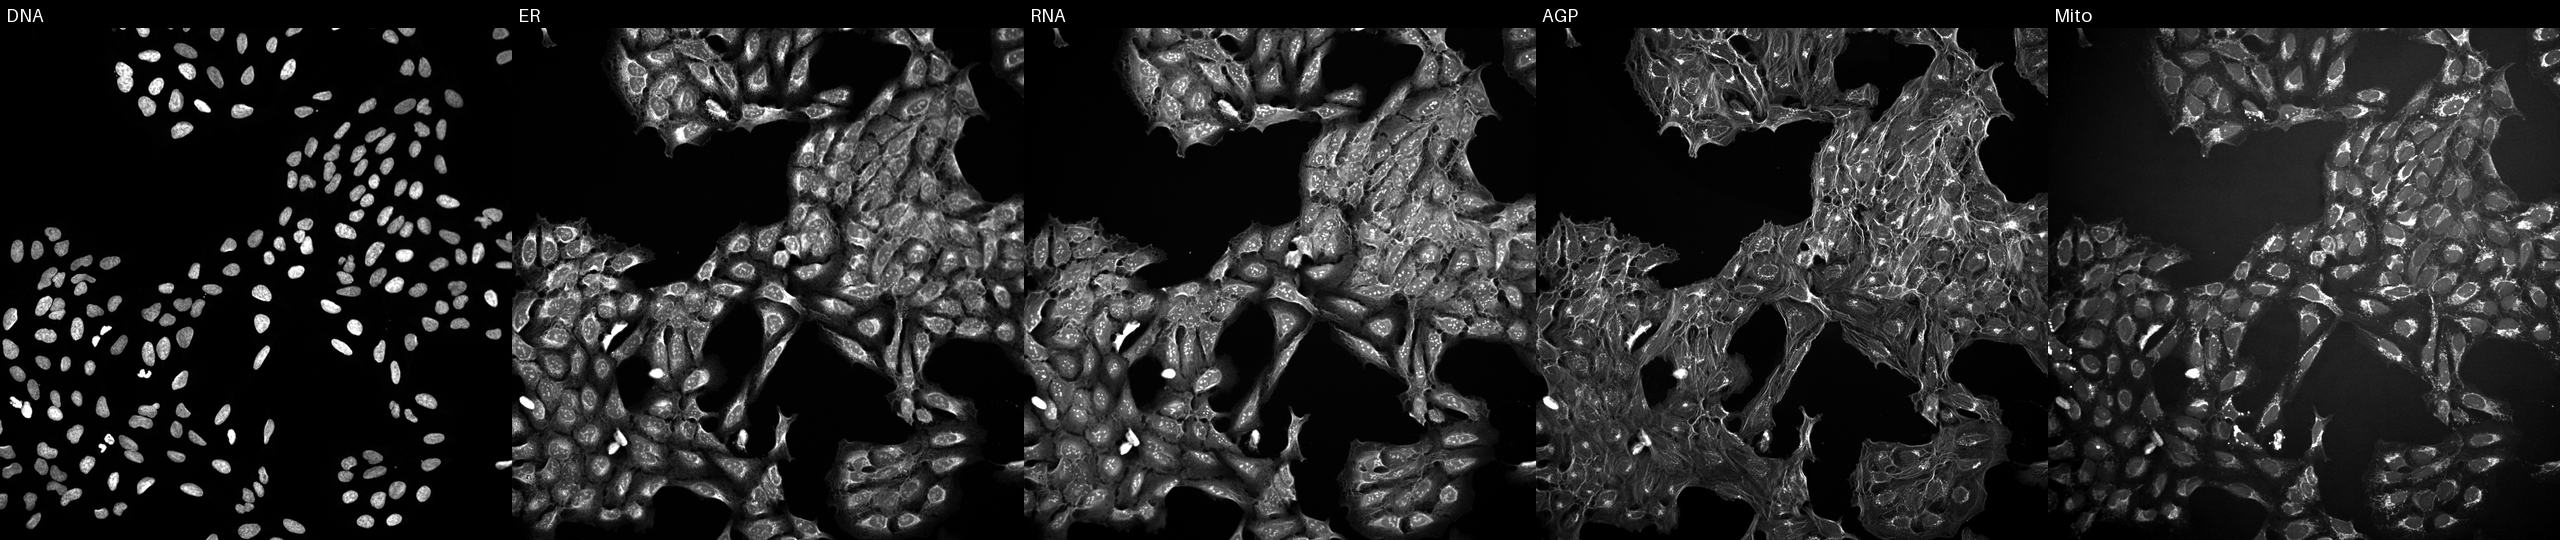
This image strip shows the five Cell Painting channels for a single field of U2OS cells in an empty control well (no perturbation). Channels (left→right): DNA (nuclei); ER (endoplasmic reticulum); RNA (nucleoli and cytoplasmic RNA); AGP (actin cytoskeleton, Golgi, and plasma membrane); Mito (mitochondria). Source 10, plate Dest210531-152324, well P20.